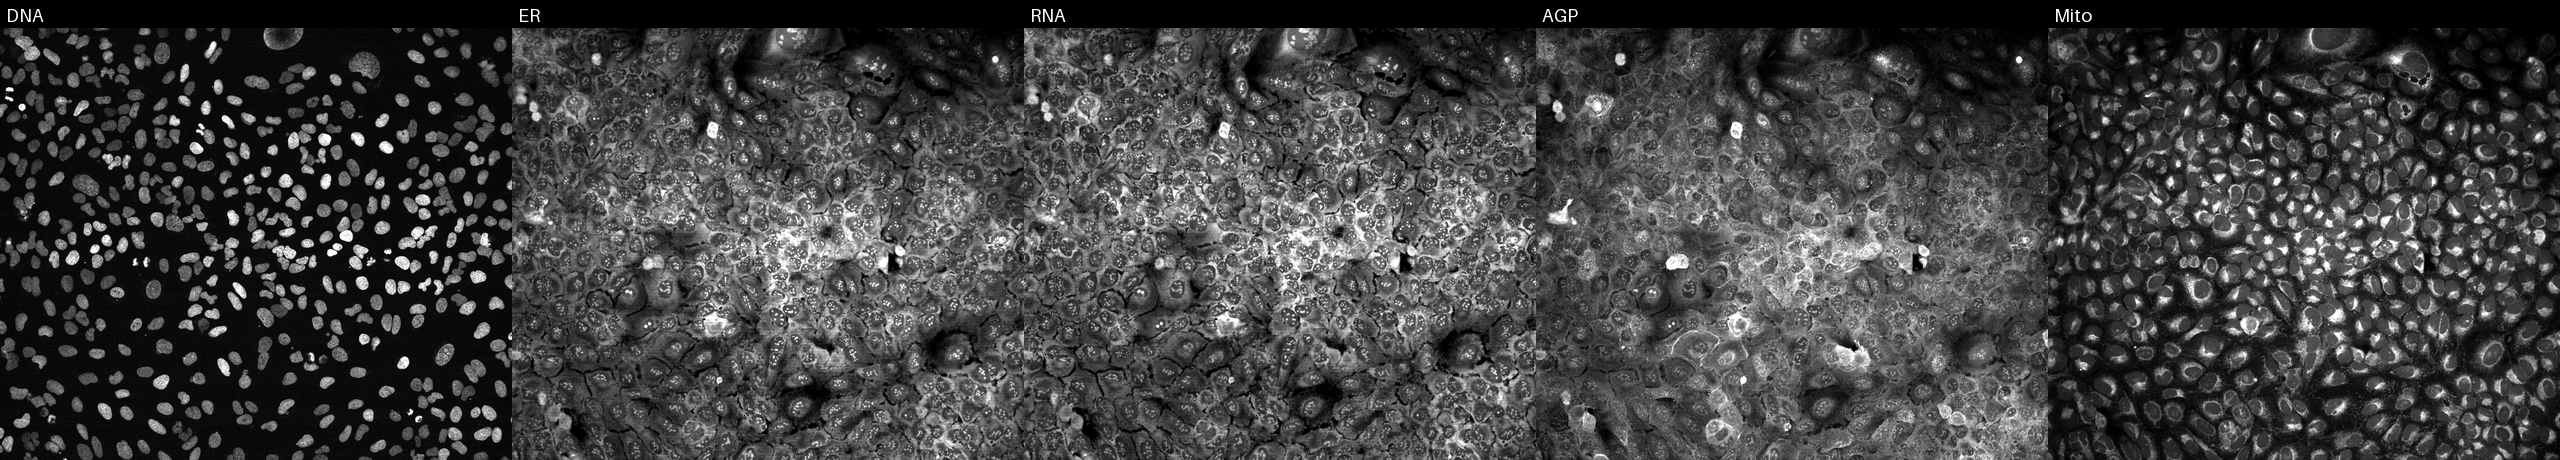
High-content fluorescence microscopy (Cell Painting). Cell line: U2OS. Perturbation: with ALG5 knocked out by CRISPR. Channels (left→right): DNA (nuclei); ER (endoplasmic reticulum); RNA (nucleoli and cytoplasmic RNA); AGP (actin cytoskeleton, Golgi, and plasma membrane); Mito (mitochondria). Source 13, plate CP-CC9-R4-03, well O07.